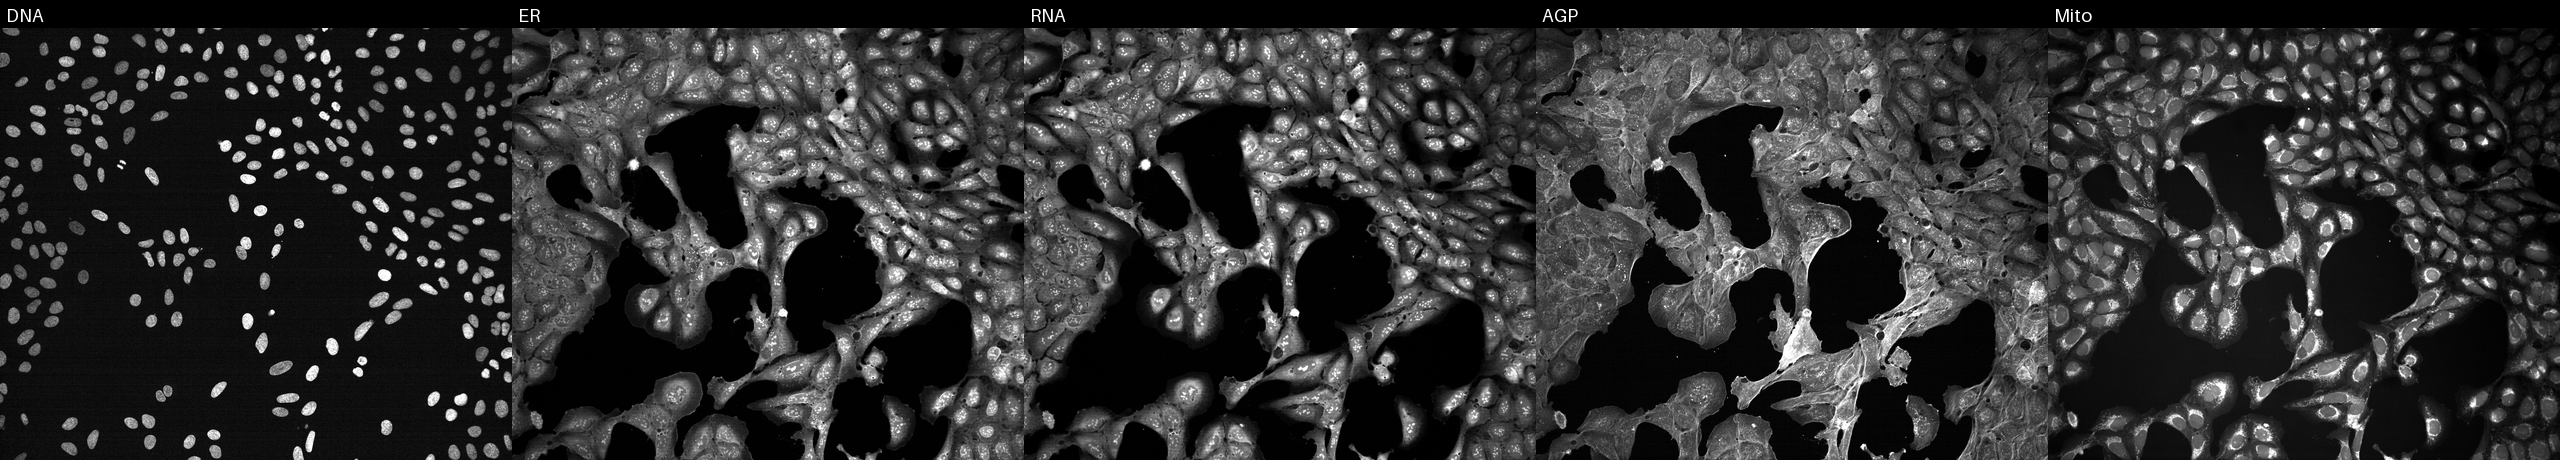
This image strip shows the five Cell Painting channels for a single field of U2OS cells treated with a small-molecule compound (InChIKey WLBUICQBNZXIDJ-UHFFFAOYSA-N). Channels (left→right): DNA, ER, RNA, AGP, and Mito. Source 7, plate CP3-SC1-25, well A17.